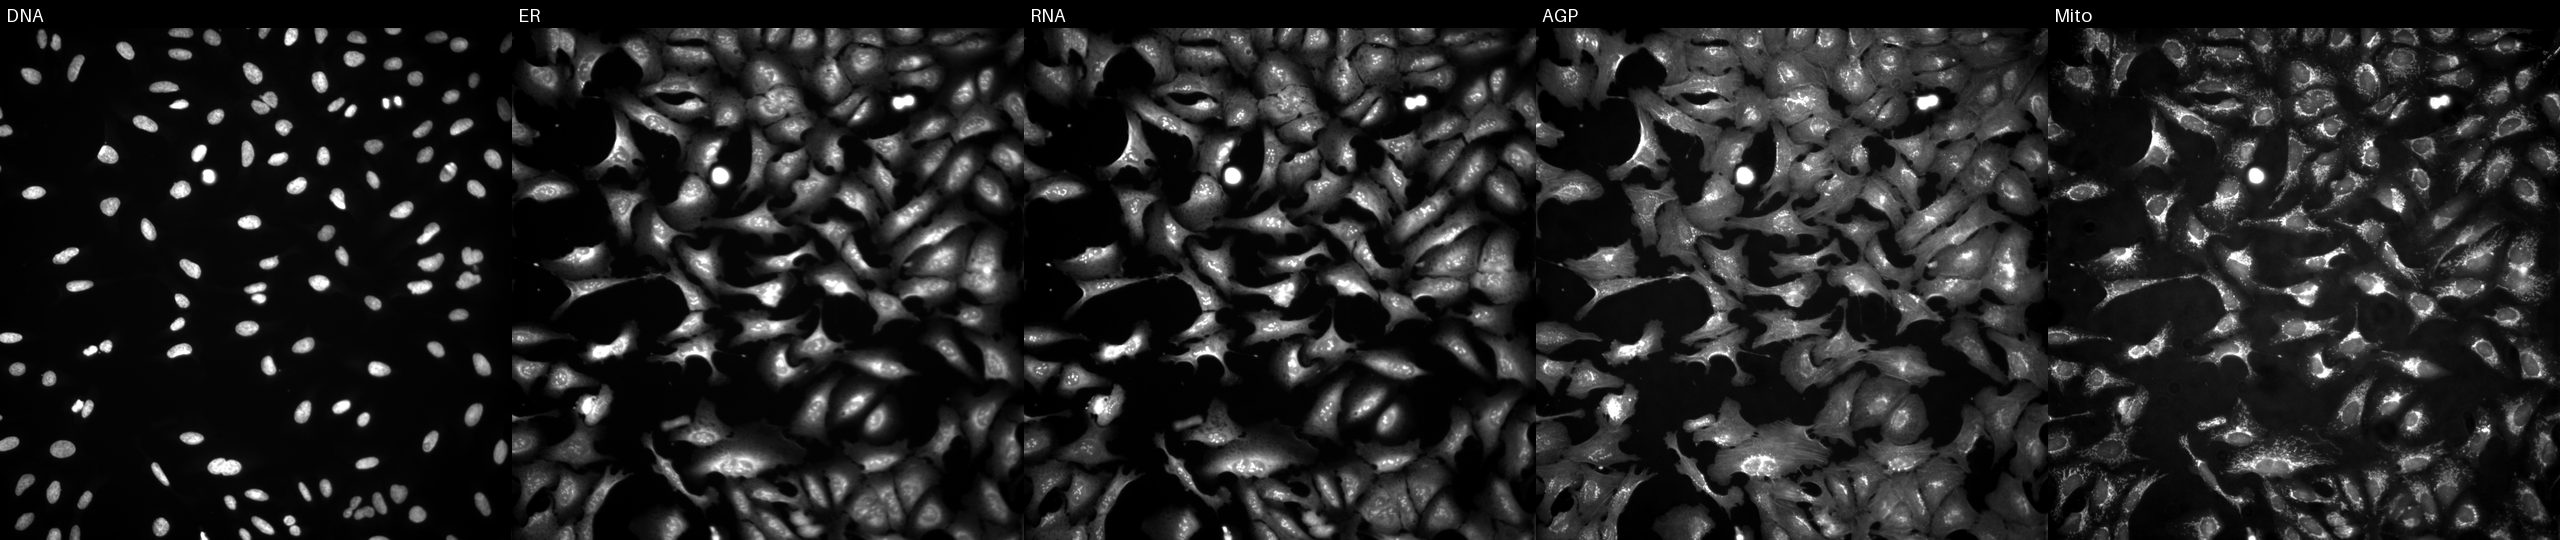
High-content fluorescence microscopy (Cell Painting). Cell line: U2OS. Perturbation: overexpressing TSTD2 via ORF transduction. From left to right: Hoechst 33342, concanavalin A, SYTO 14, phalloidin and WGA, MitoTracker.